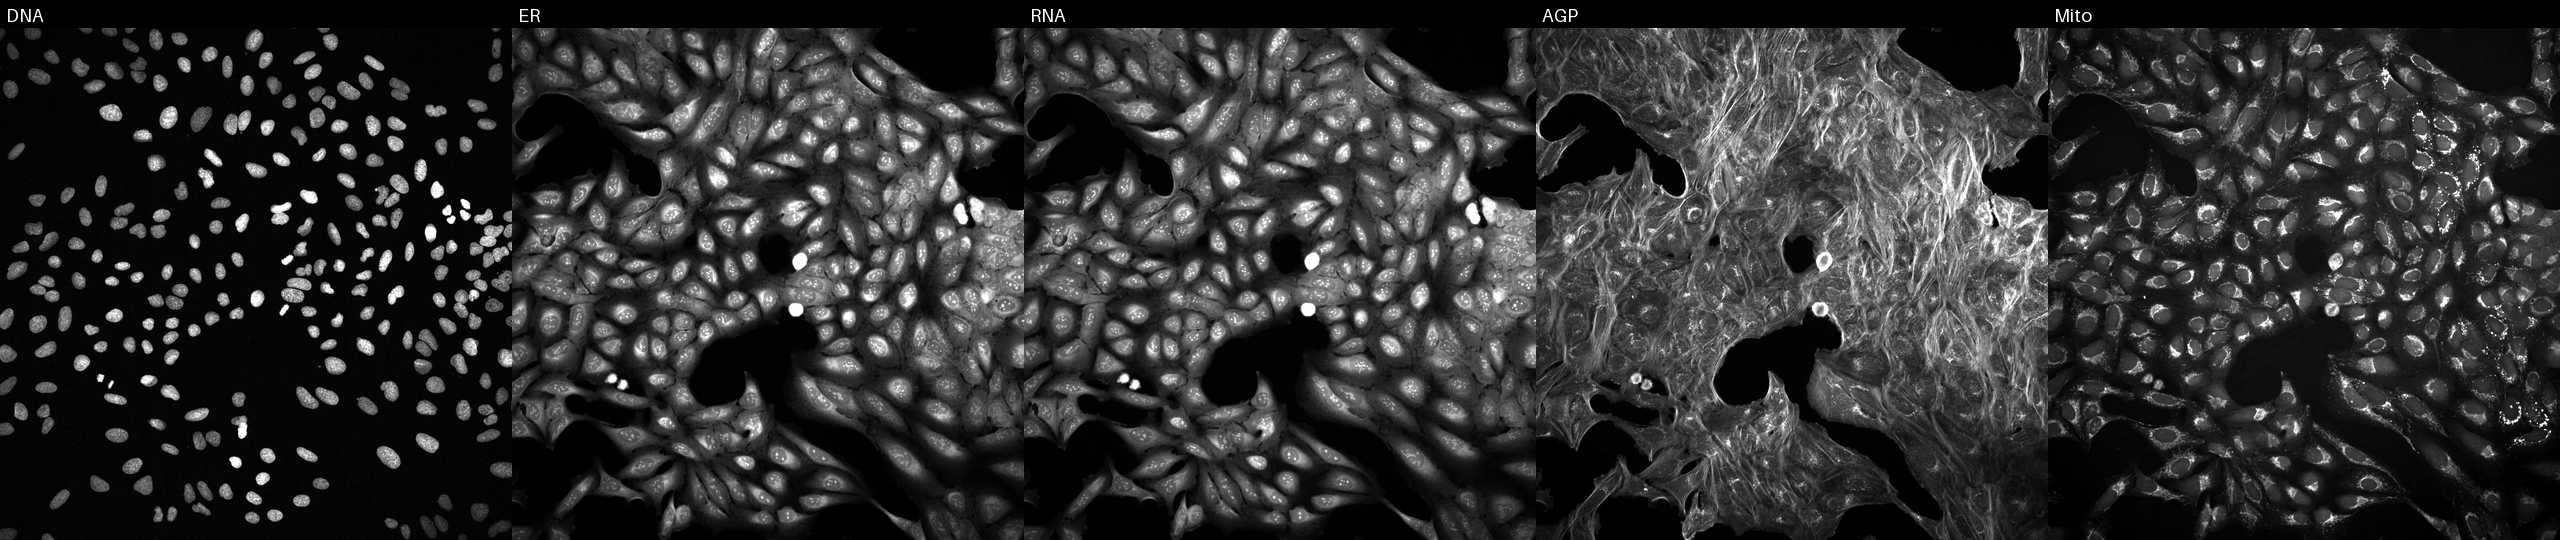
U2OS cells, Cell Painting assay, perturbed with a small-molecule compound (InChIKey IUXLBSOJZDOOQK-UHFFFAOYSA-N) (JUMP id JCP2022_037594). From left to right: DNA, ER, RNA, AGP, and Mito. Each panel is percentile-stretched 16-bit fluorescence.